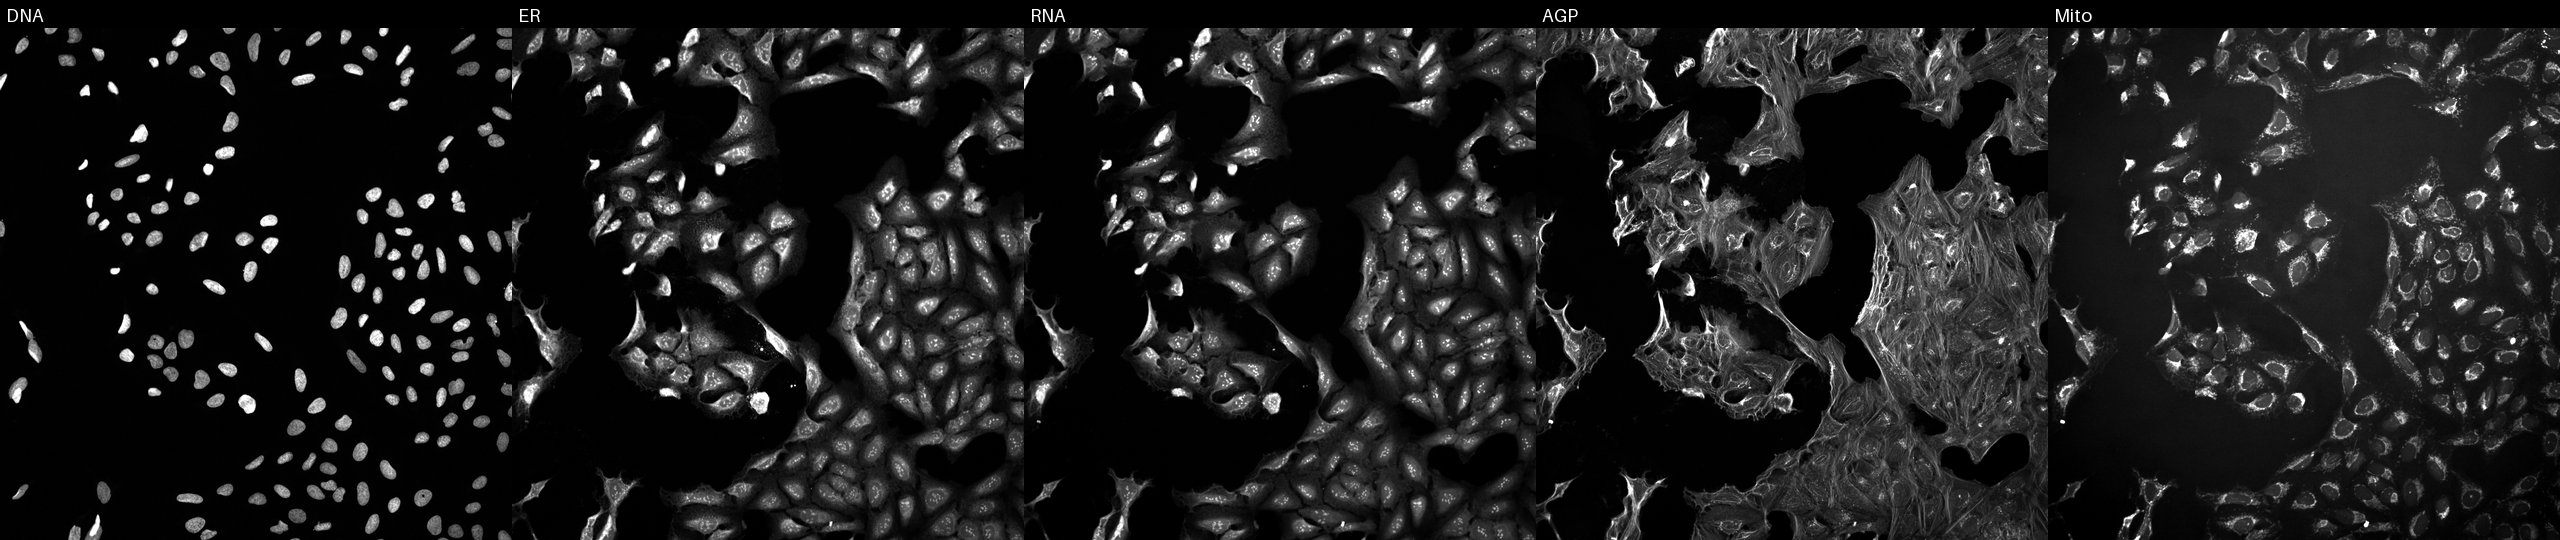
U2OS cells, Cell Painting assay, perturbed with a small-molecule compound (InChIKey MJVAVZPDRWSRRC-UHFFFAOYSA-N) (JUMP id JCP2022_054618). Channels (left→right): DNA (nuclei); ER (endoplasmic reticulum); RNA (nucleoli and cytoplasmic RNA); AGP (actin cytoskeleton, Golgi, and plasma membrane); Mito (mitochondria). Each panel is percentile-stretched 16-bit fluorescence.